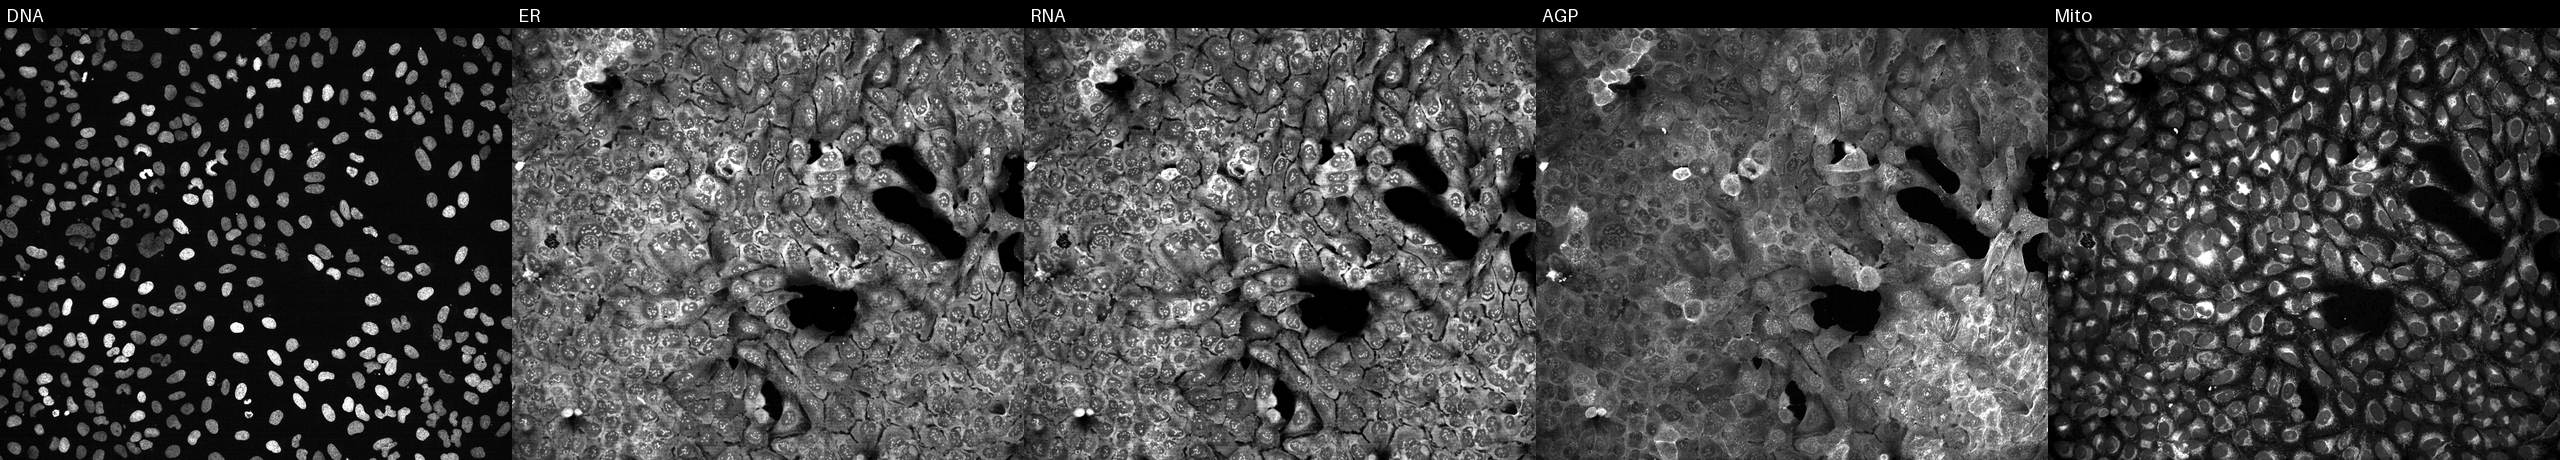
JUMP Cell Painting — CRISPR plate. U2OS cells following CRISPR knockout of TP53I3. The five panels, left to right, show DNA, ER, RNA, AGP, and Mito.